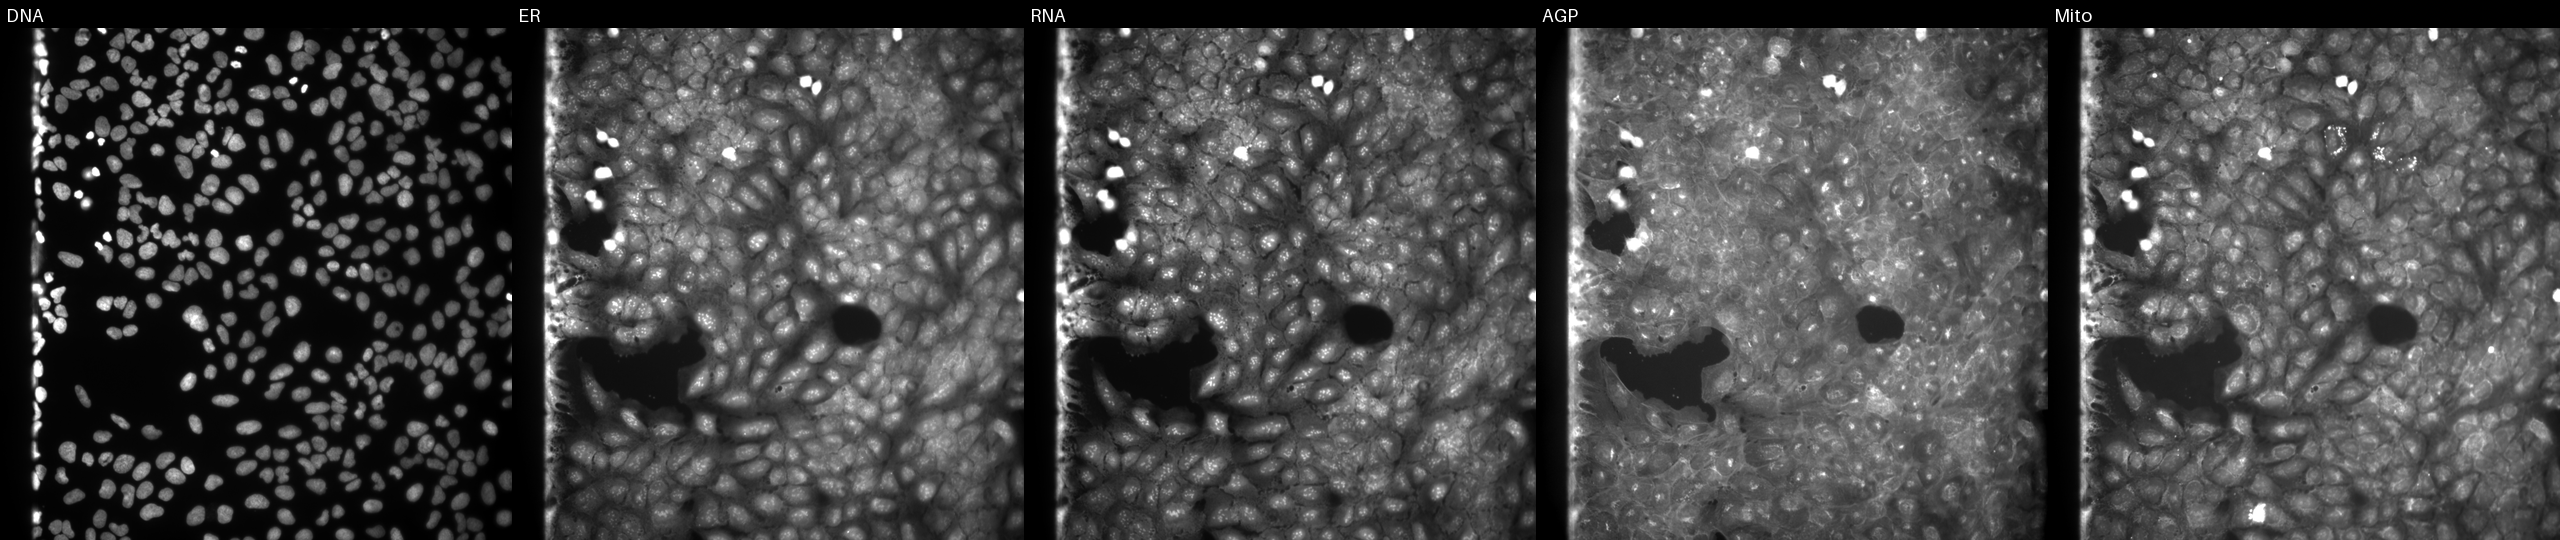
High-content fluorescence microscopy (Cell Painting). Cell line: U2OS. Perturbation: perturbed with a small-molecule compound (JUMP id JCP2022_009078). From left to right: DNA (nuclei); ER (endoplasmic reticulum); RNA (nucleoli and cytoplasmic RNA); AGP (actin cytoskeleton, Golgi, and plasma membrane); Mito (mitochondria).